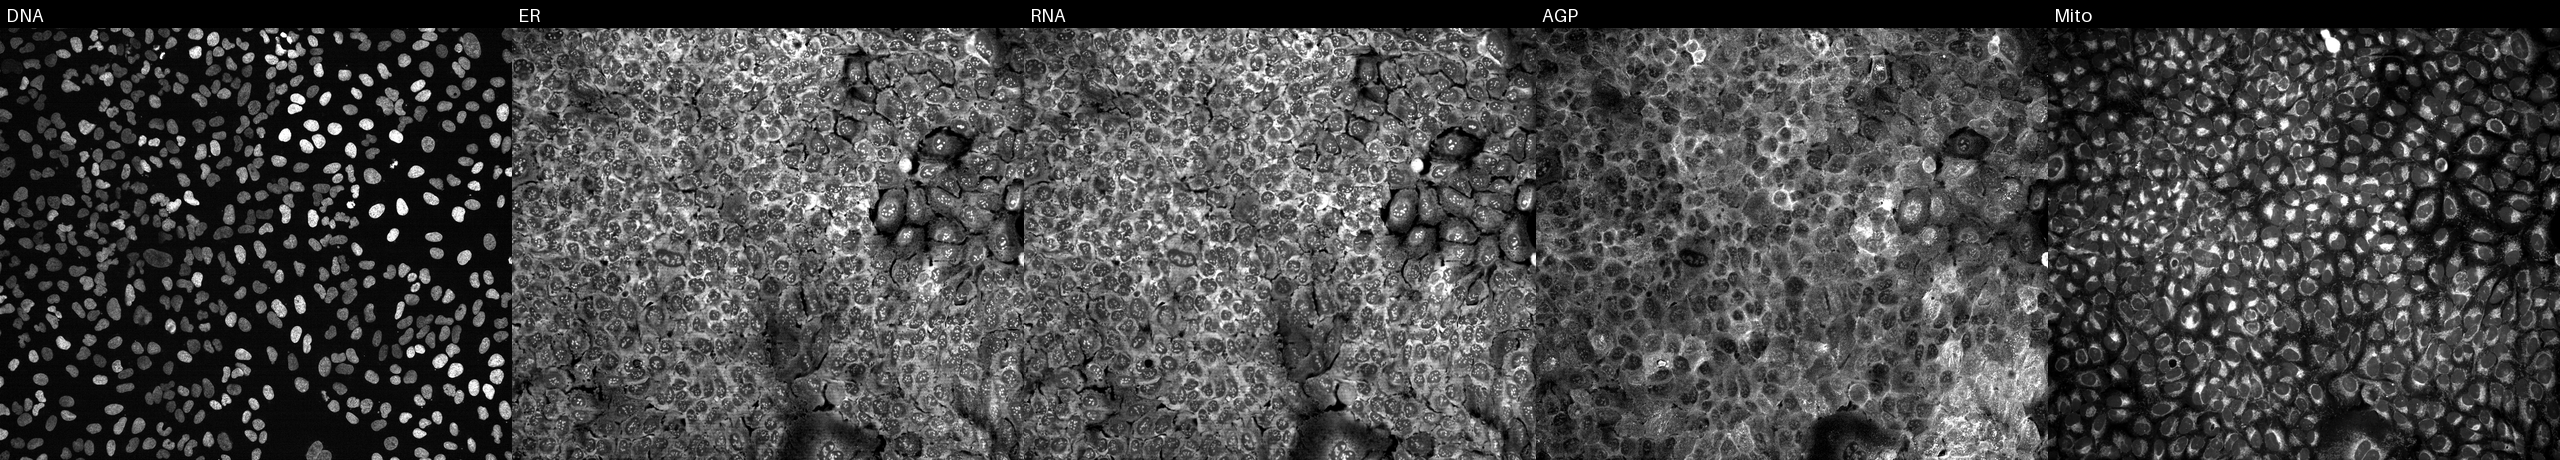
This image strip shows the five Cell Painting channels for a single field of U2OS cells CRISPR-edited to disrupt SLC36A3 (JUMP id JCP2022_806516). From left to right: DNA (nuclei); ER (endoplasmic reticulum); RNA (nucleoli and cytoplasmic RNA); AGP (actin cytoskeleton, Golgi, and plasma membrane); Mito (mitochondria).